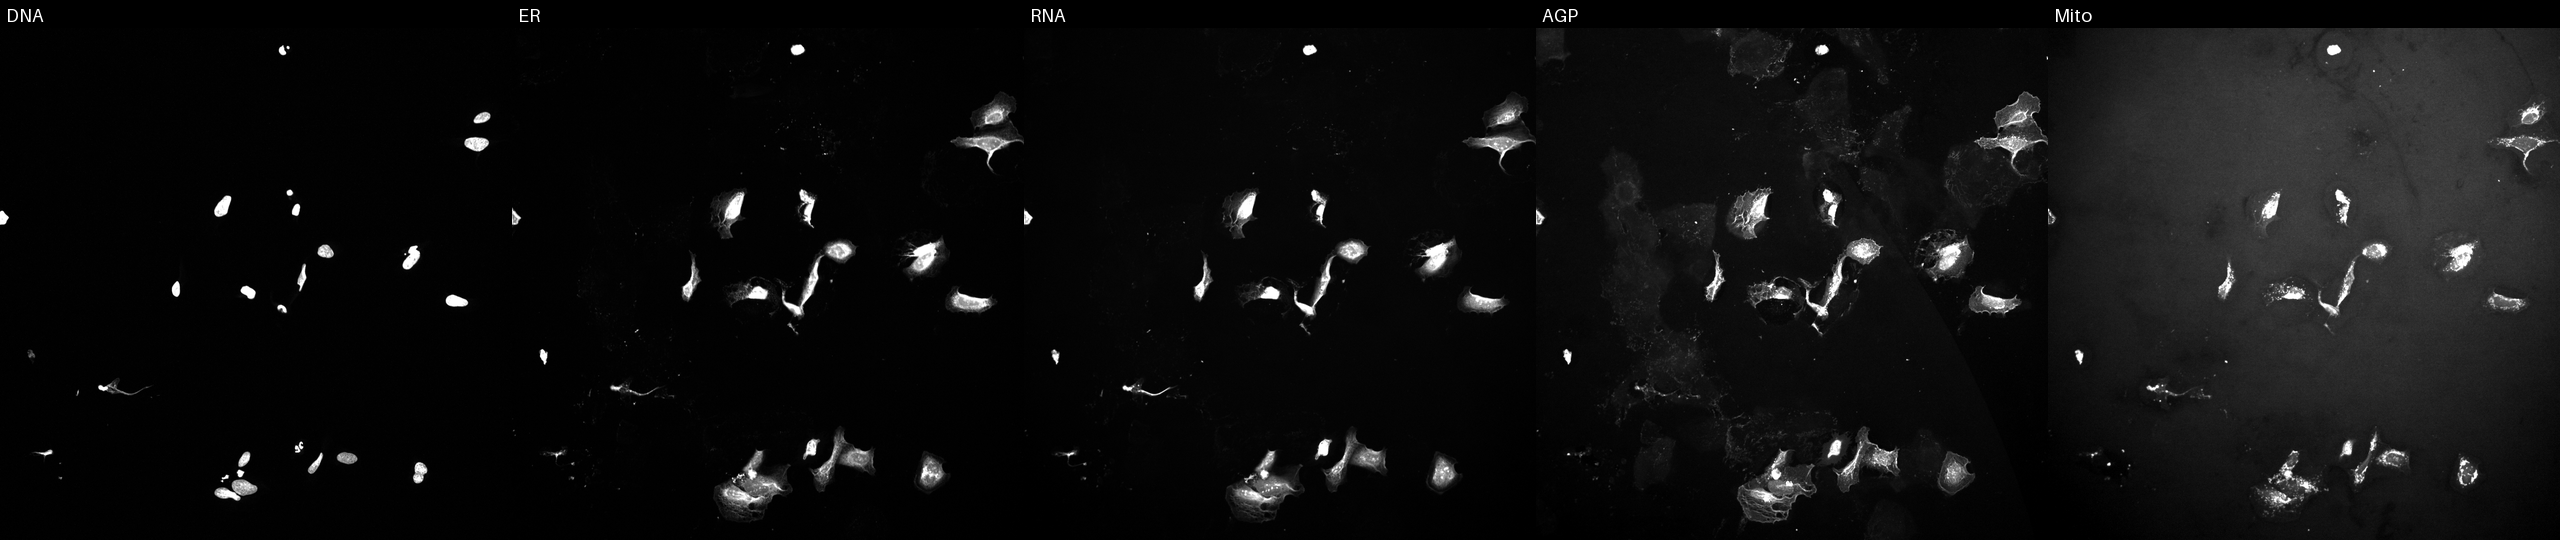
This image strip shows the five Cell Painting channels for a single field of U2OS cells perturbed with a small-molecule compound (InChIKey AYCPARAPKDAOEN-UHFFFAOYSA-N). From left to right: DNA (nuclei); ER (endoplasmic reticulum); RNA (nucleoli and cytoplasmic RNA); AGP (actin cytoskeleton, Golgi, and plasma membrane); Mito (mitochondria).